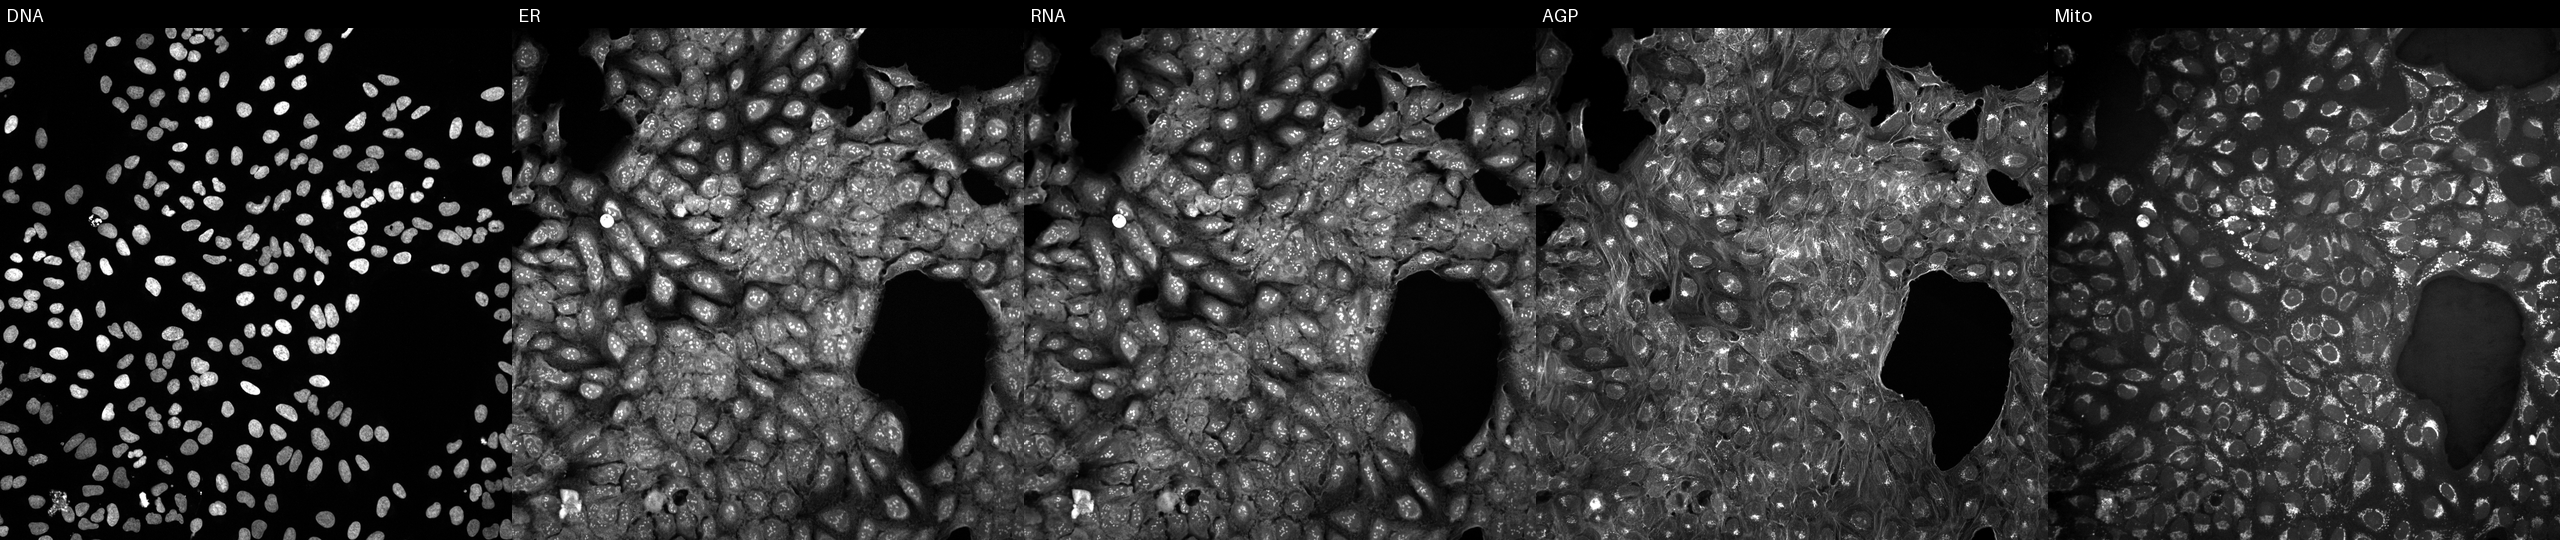
JUMP Cell Painting — COMPOUND plate. U2OS cells untreated (empty-well control). From left to right: DNA (nuclei); ER (endoplasmic reticulum); RNA (nucleoli and cytoplasmic RNA); AGP (actin cytoskeleton, Golgi, and plasma membrane); Mito (mitochondria).